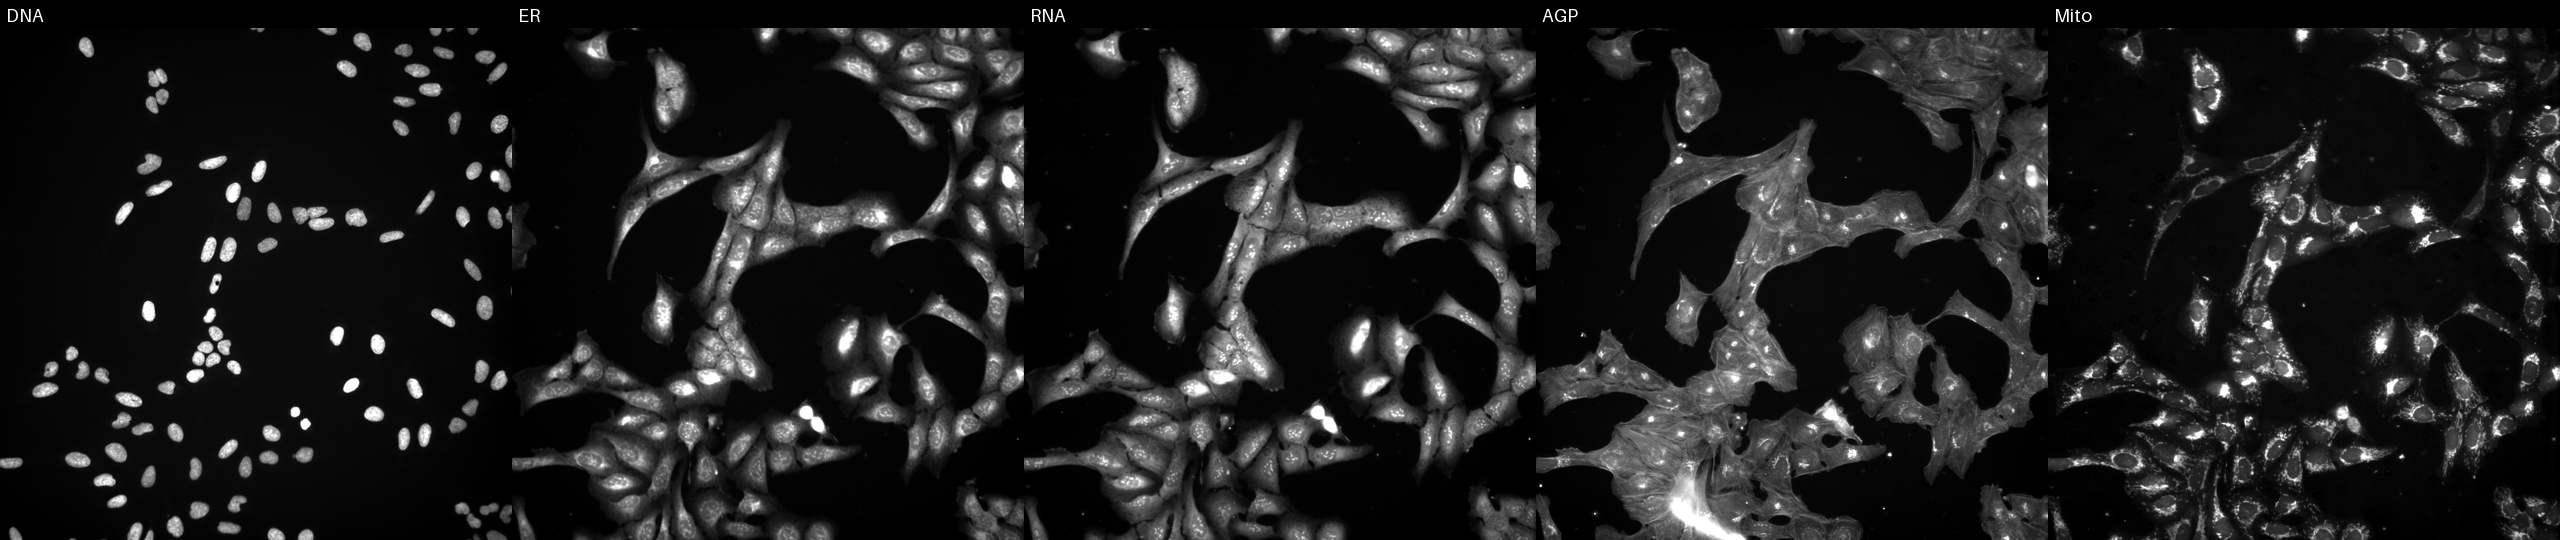
High-content fluorescence microscopy (Cell Painting). Cell line: U2OS. Perturbation: exposed to a small-molecule compound (InChIKey INXITDUVMMOWQZ-UHFFFAOYSA-N). From left to right: DNA (nuclei); ER (endoplasmic reticulum); RNA (nucleoli and cytoplasmic RNA); AGP (actin cytoskeleton, Golgi, and plasma membrane); Mito (mitochondria). Source 3, plate BR5867a3, well D17.